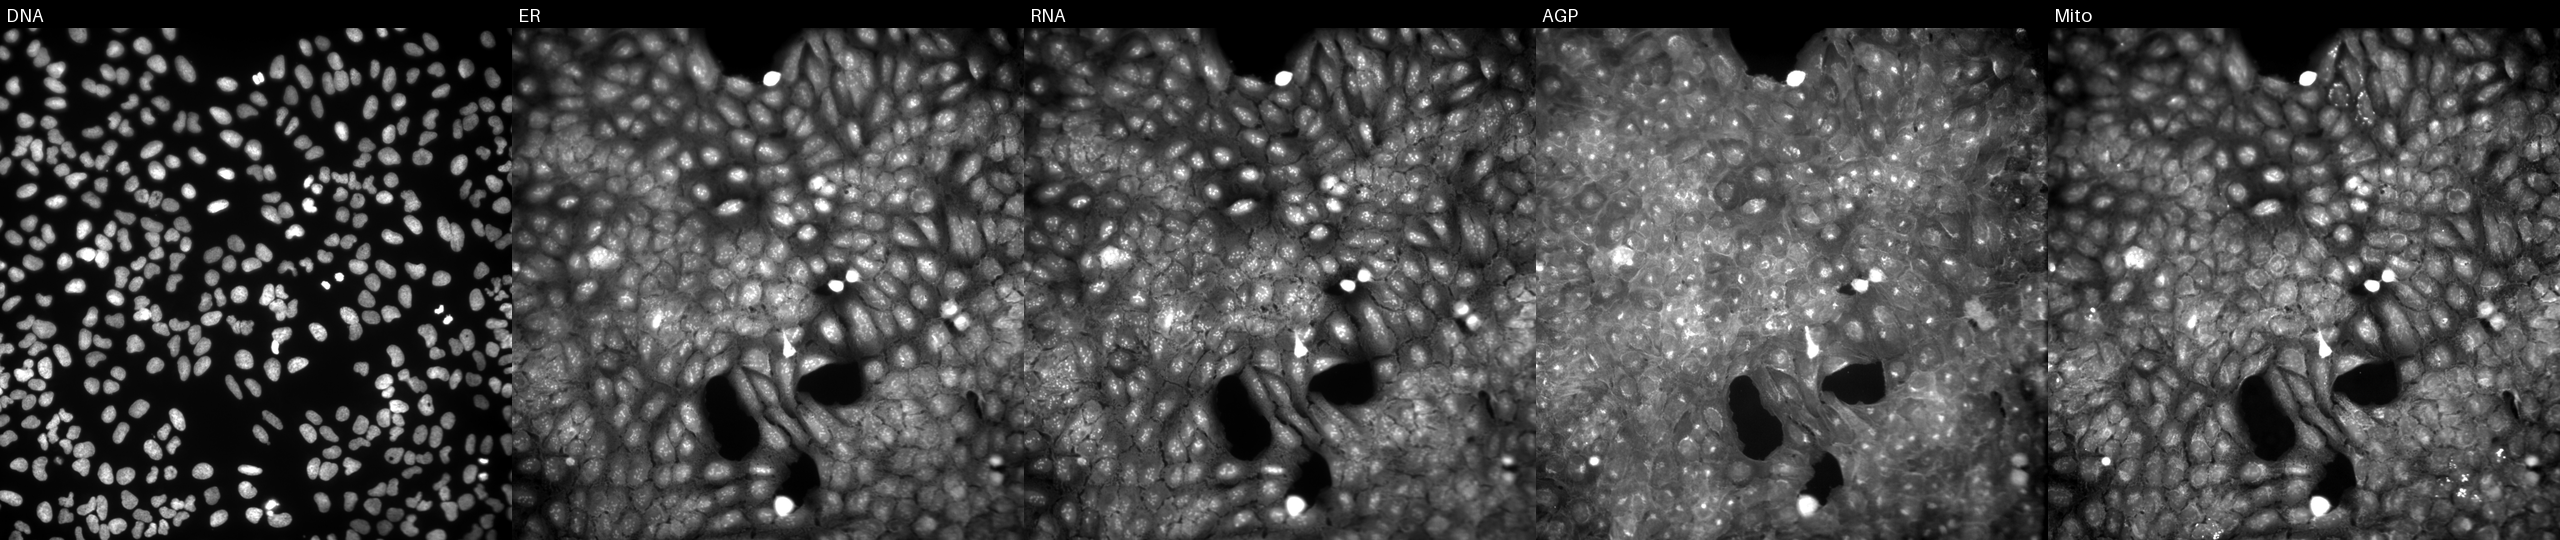
This image strip shows the five Cell Painting channels for a single field of U2OS cells treated with a small-molecule compound (InChIKey ZBPVDPCMUWPXBQ-UHFFFAOYSA-N) (JUMP id JCP2022_112295). Panels show, left to right, DNA (nuclei); ER (endoplasmic reticulum); RNA (nucleoli and cytoplasmic RNA); AGP (actin cytoskeleton, Golgi, and plasma membrane); Mito (mitochondria).